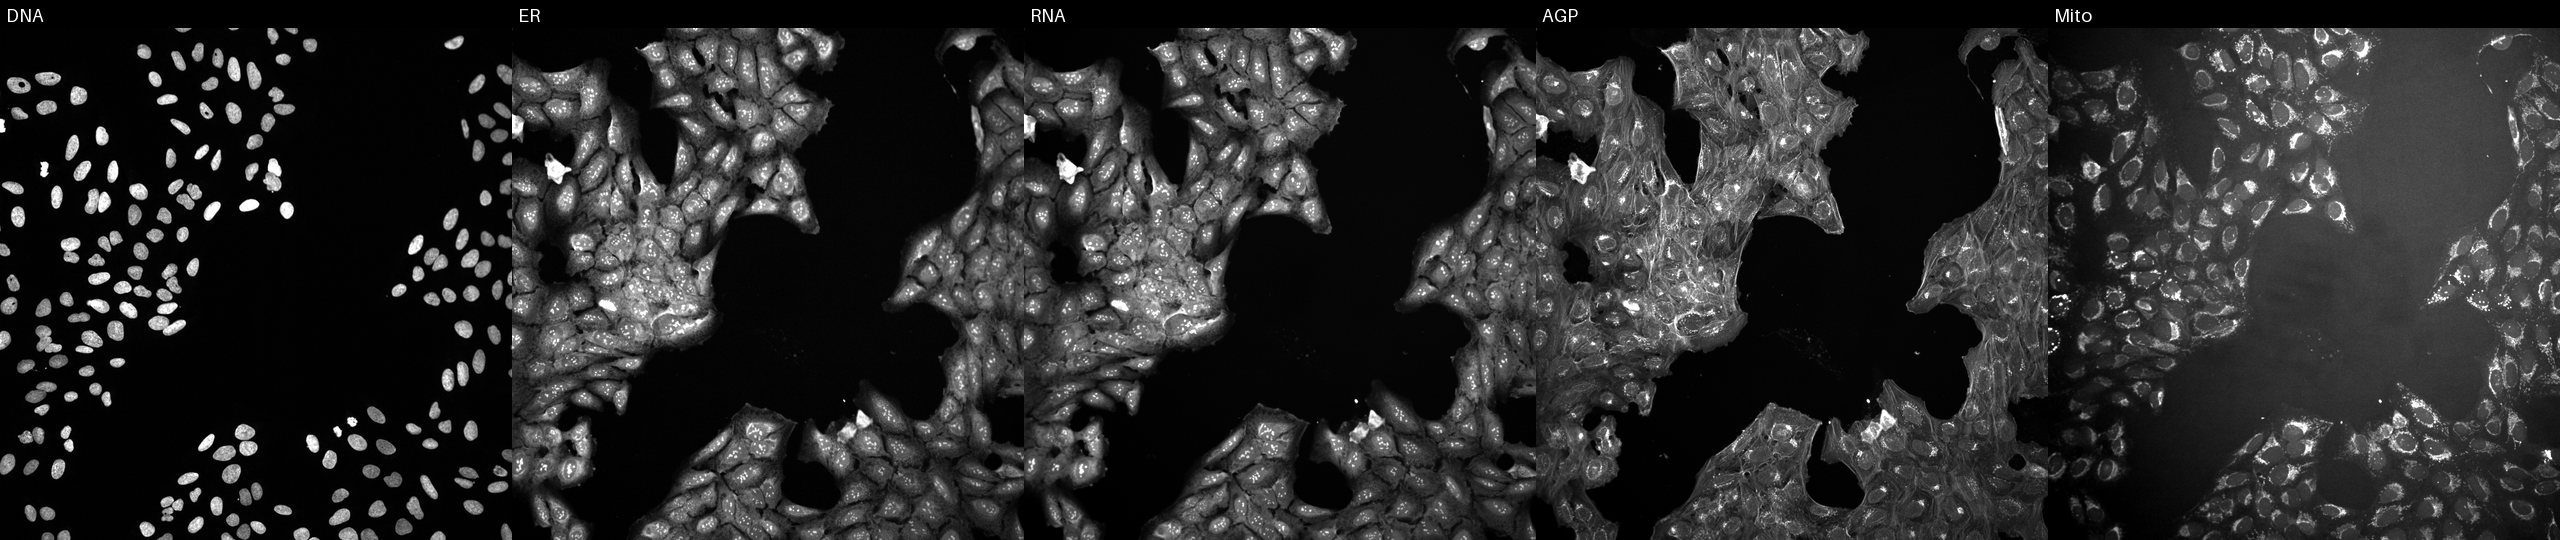
Five-channel Cell Painting image of U2OS cells perturbed with a small-molecule compound (InChIKey JOBMKNJTXCBZGL-UHFFFAOYSA-N). From left to right: DNA, ER, RNA, AGP, and Mito. Source 10, plate Dest210531-152149, well B15.